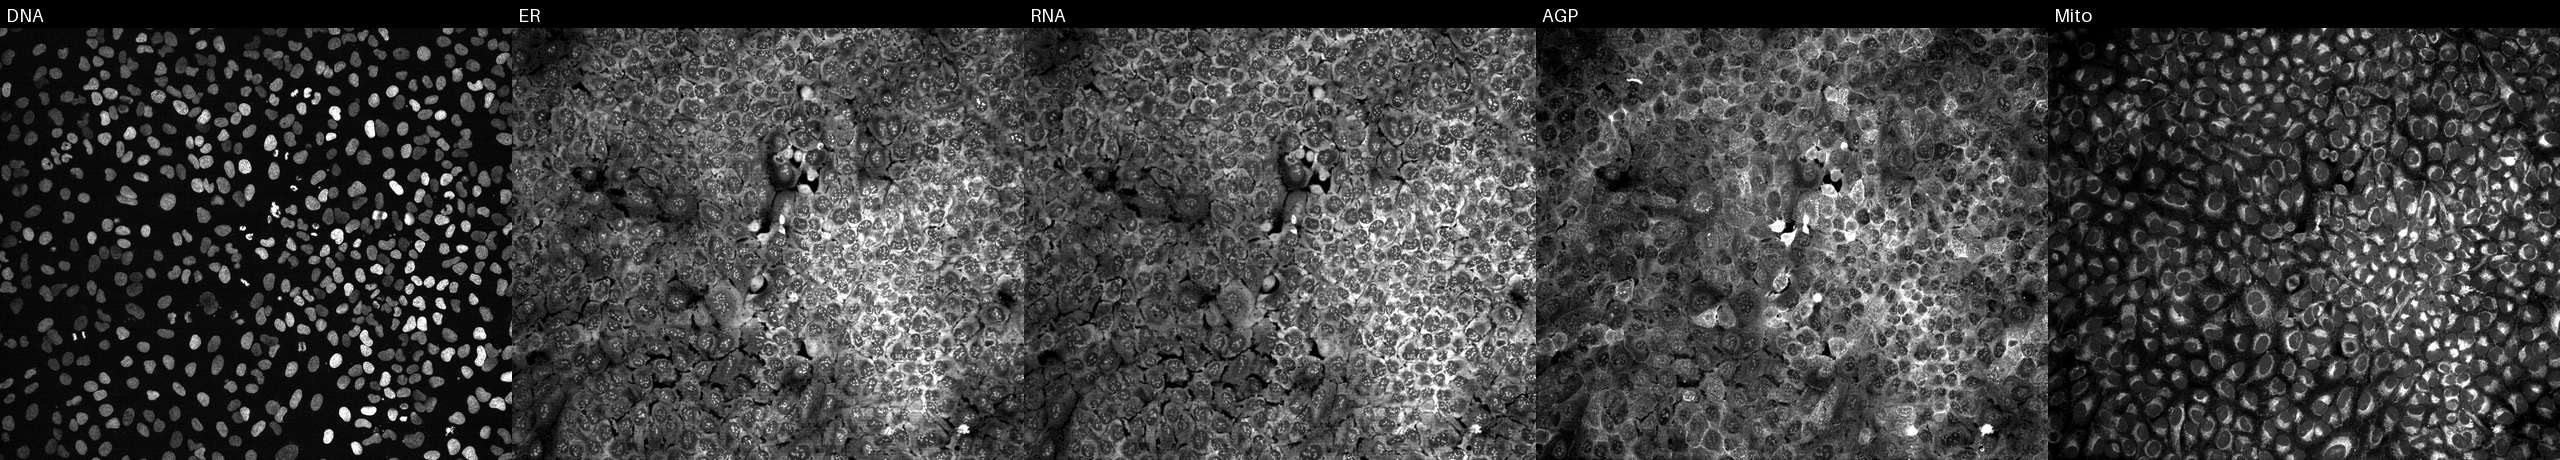
U2OS cells, Cell Painting assay, CRISPR-edited to disrupt TXN2 (JUMP id JCP2022_807413). The five panels, left to right, show DNA (nuclei); ER (endoplasmic reticulum); RNA (nucleoli and cytoplasmic RNA); AGP (actin cytoskeleton, Golgi, and plasma membrane); Mito (mitochondria). Each panel is percentile-stretched 16-bit fluorescence. Source 13, plate CP-CC9-R4-03, well F09.